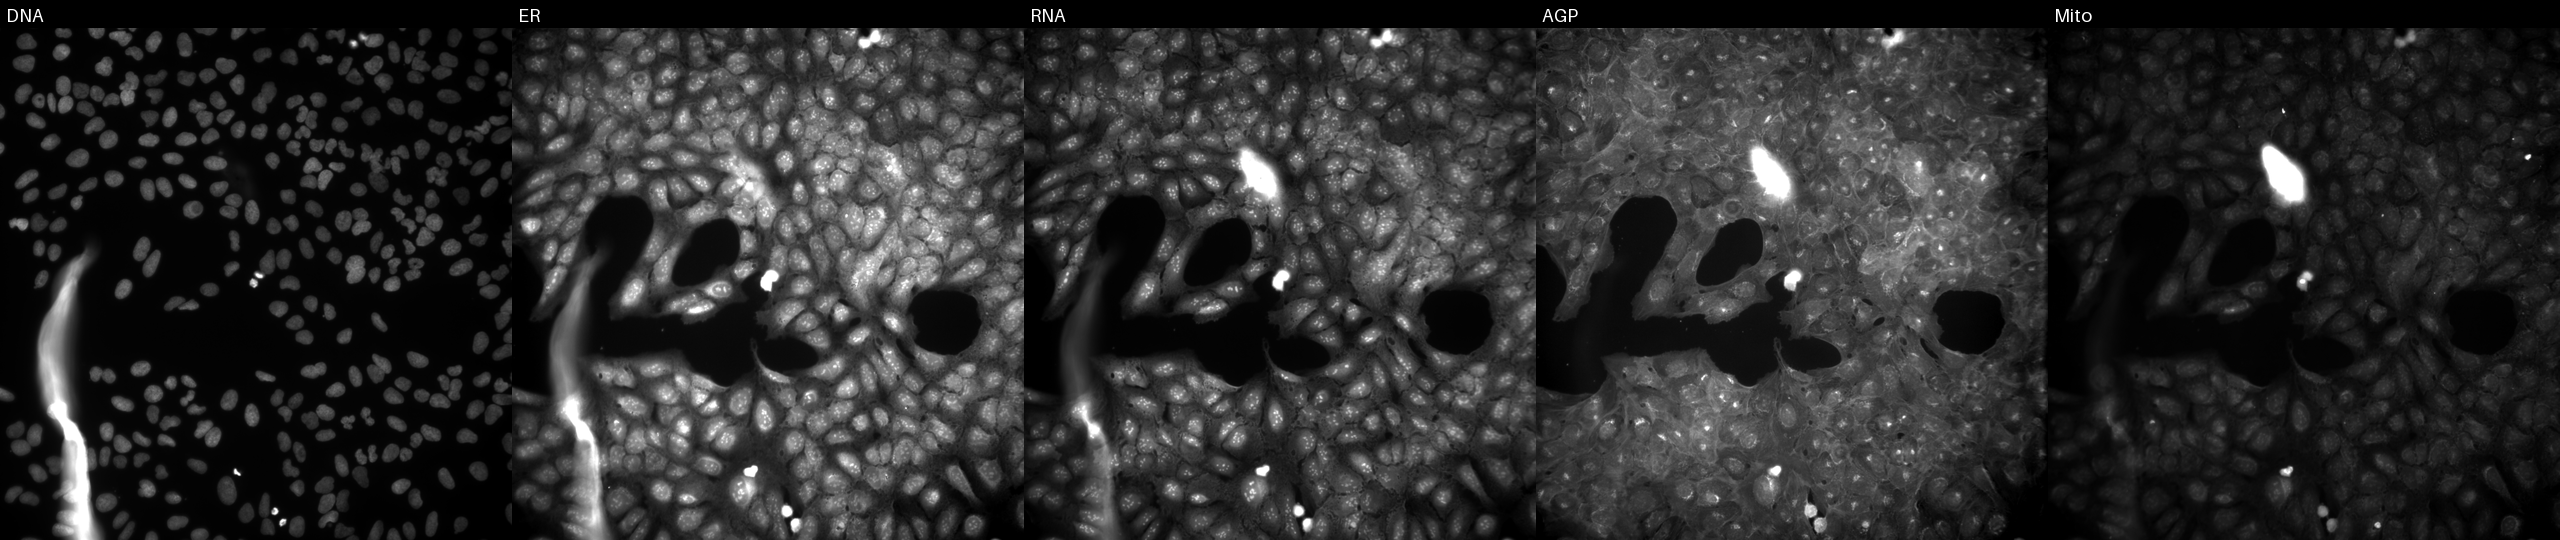
Five-channel Cell Painting image of U2OS cells perturbed with a small-molecule compound (InChIKey OXFADLKPLPEUSV-UHFFFAOYSA-N). From left to right: DNA (nuclei); ER (endoplasmic reticulum); RNA (nucleoli and cytoplasmic RNA); AGP (actin cytoskeleton, Golgi, and plasma membrane); Mito (mitochondria). Source 9, plate GR00003382, well B40.